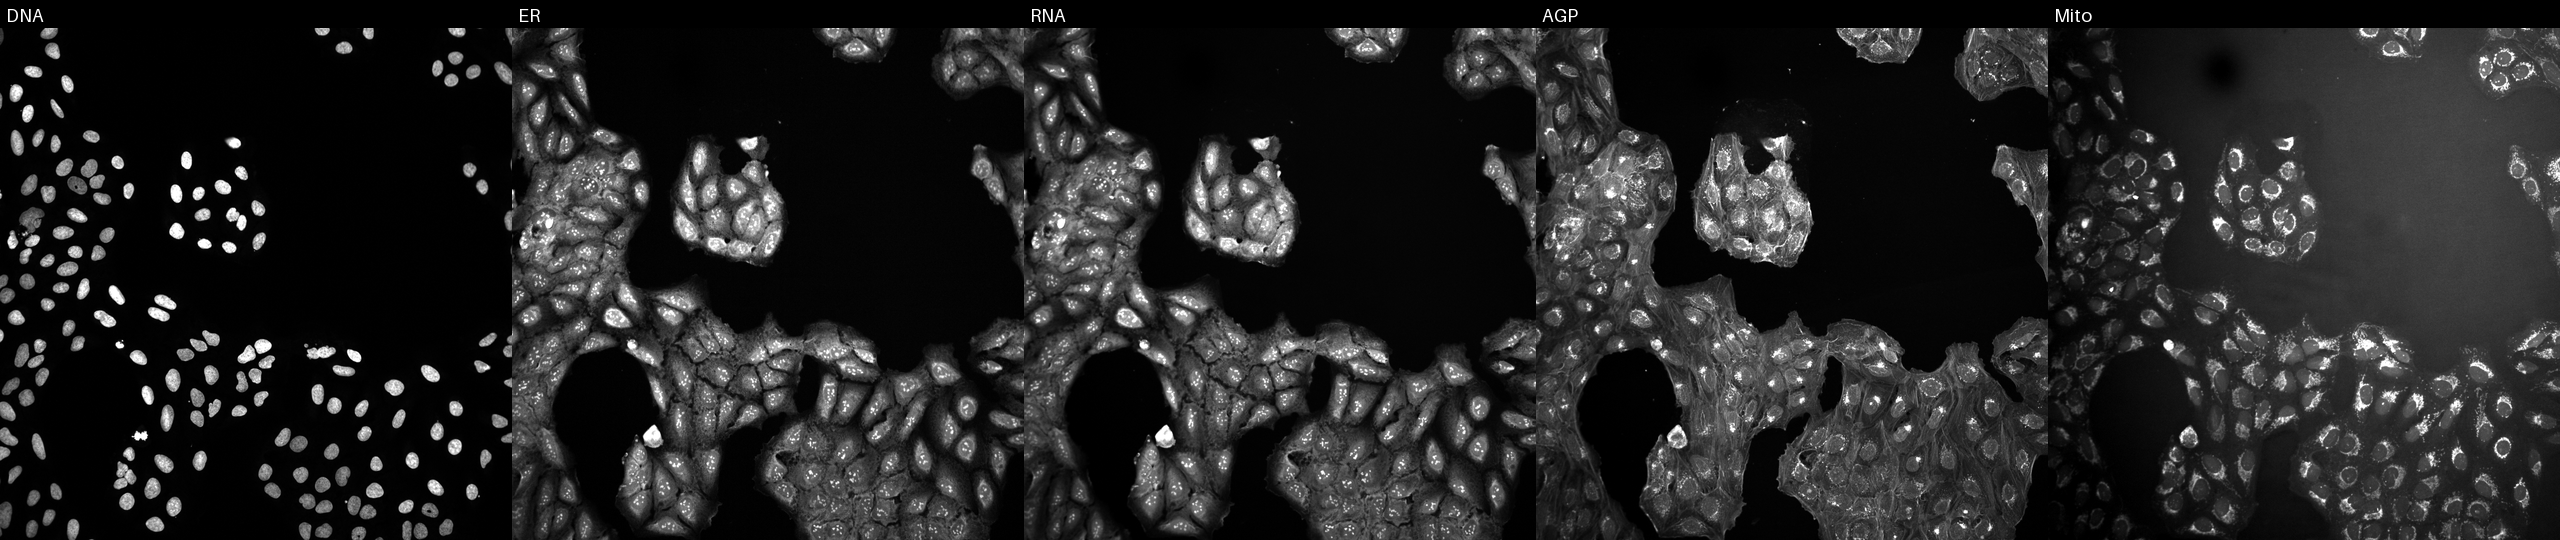
Five-channel Cell Painting image of U2OS cells untreated (empty-well control). Channels (left→right): DNA, ER, RNA, AGP, and Mito.